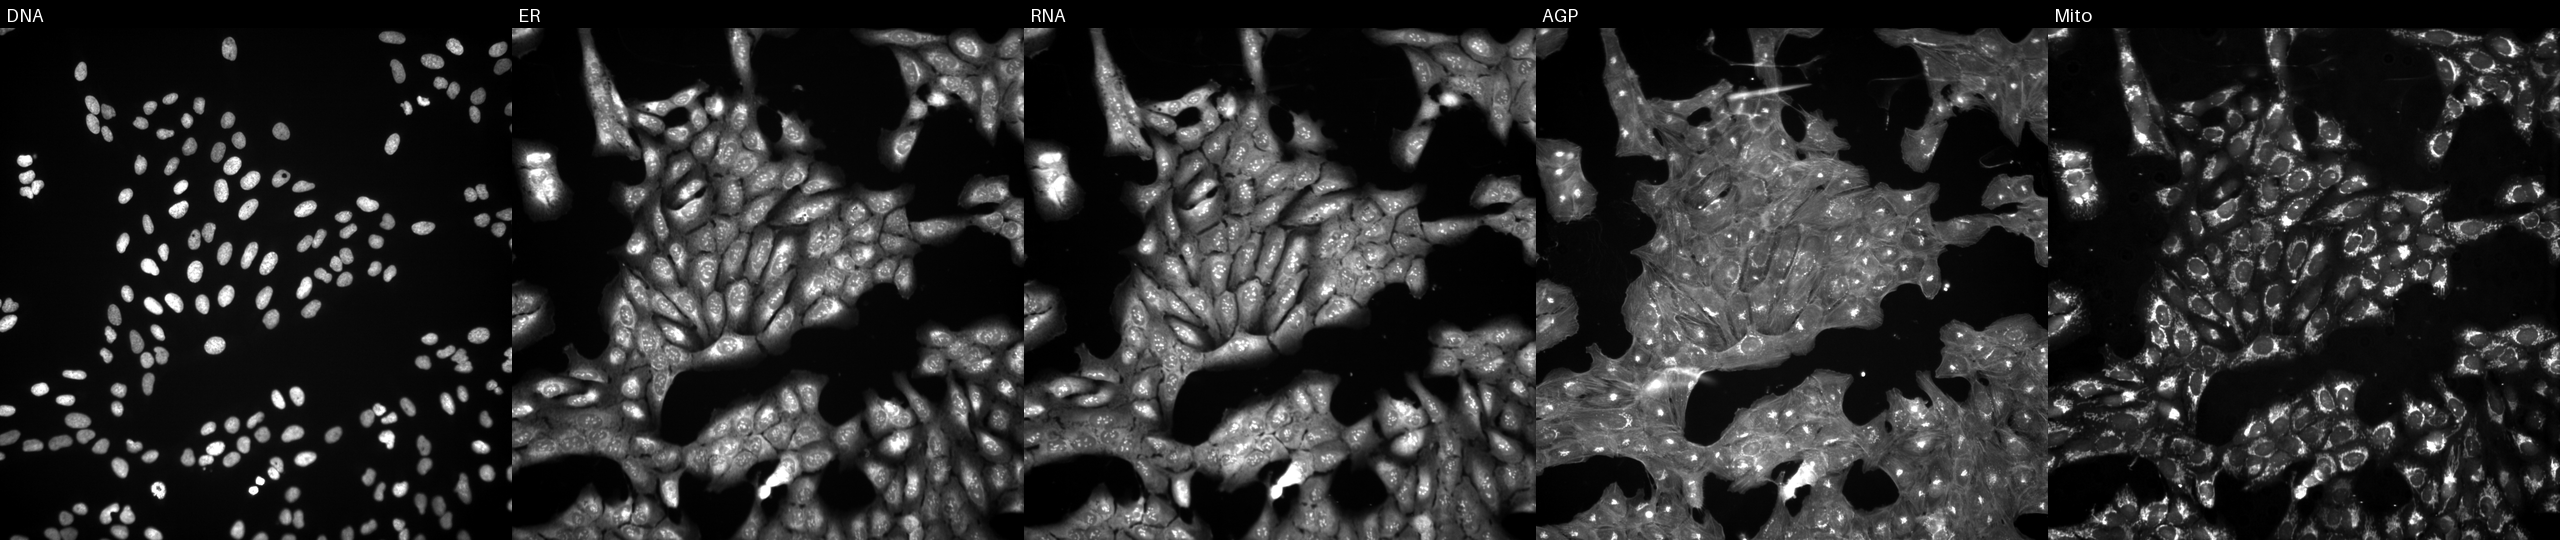
U2OS cells, Cell Painting assay, perturbed with a small-molecule compound (InChIKey NOIIUHRQUVNIDD-UHFFFAOYSA-N). From left to right: DNA (nuclei); ER (endoplasmic reticulum); RNA (nucleoli and cytoplasmic RNA); AGP (actin cytoskeleton, Golgi, and plasma membrane); Mito (mitochondria). Each panel is percentile-stretched 16-bit fluorescence.